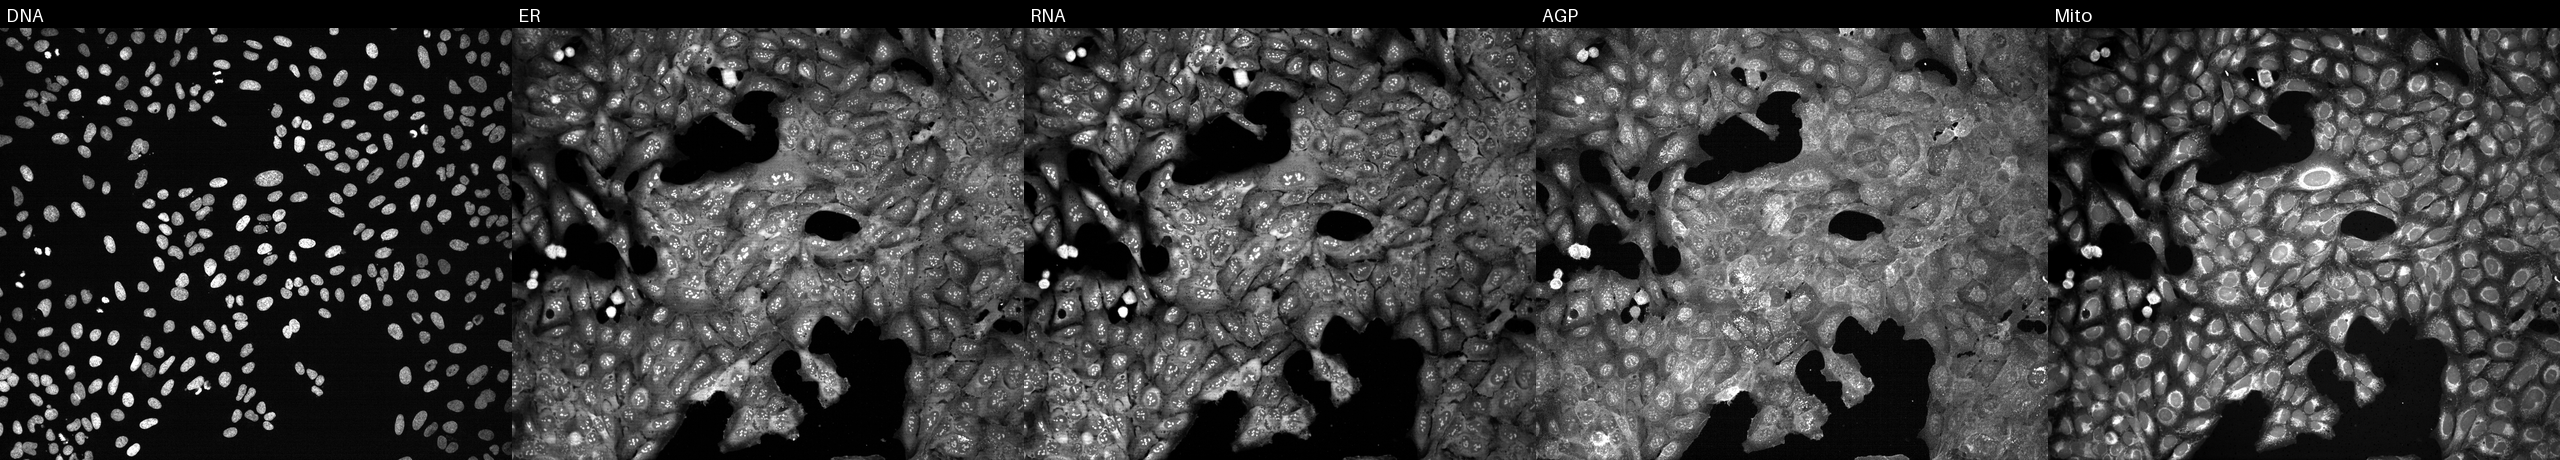
This image strip shows the five Cell Painting channels for a single field of U2OS cells with RAP1GAP knocked out by CRISPR (JUMP id JCP2022_805830). Channels (left→right): Hoechst 33342, concanavalin A, SYTO 14, phalloidin and WGA, MitoTracker.